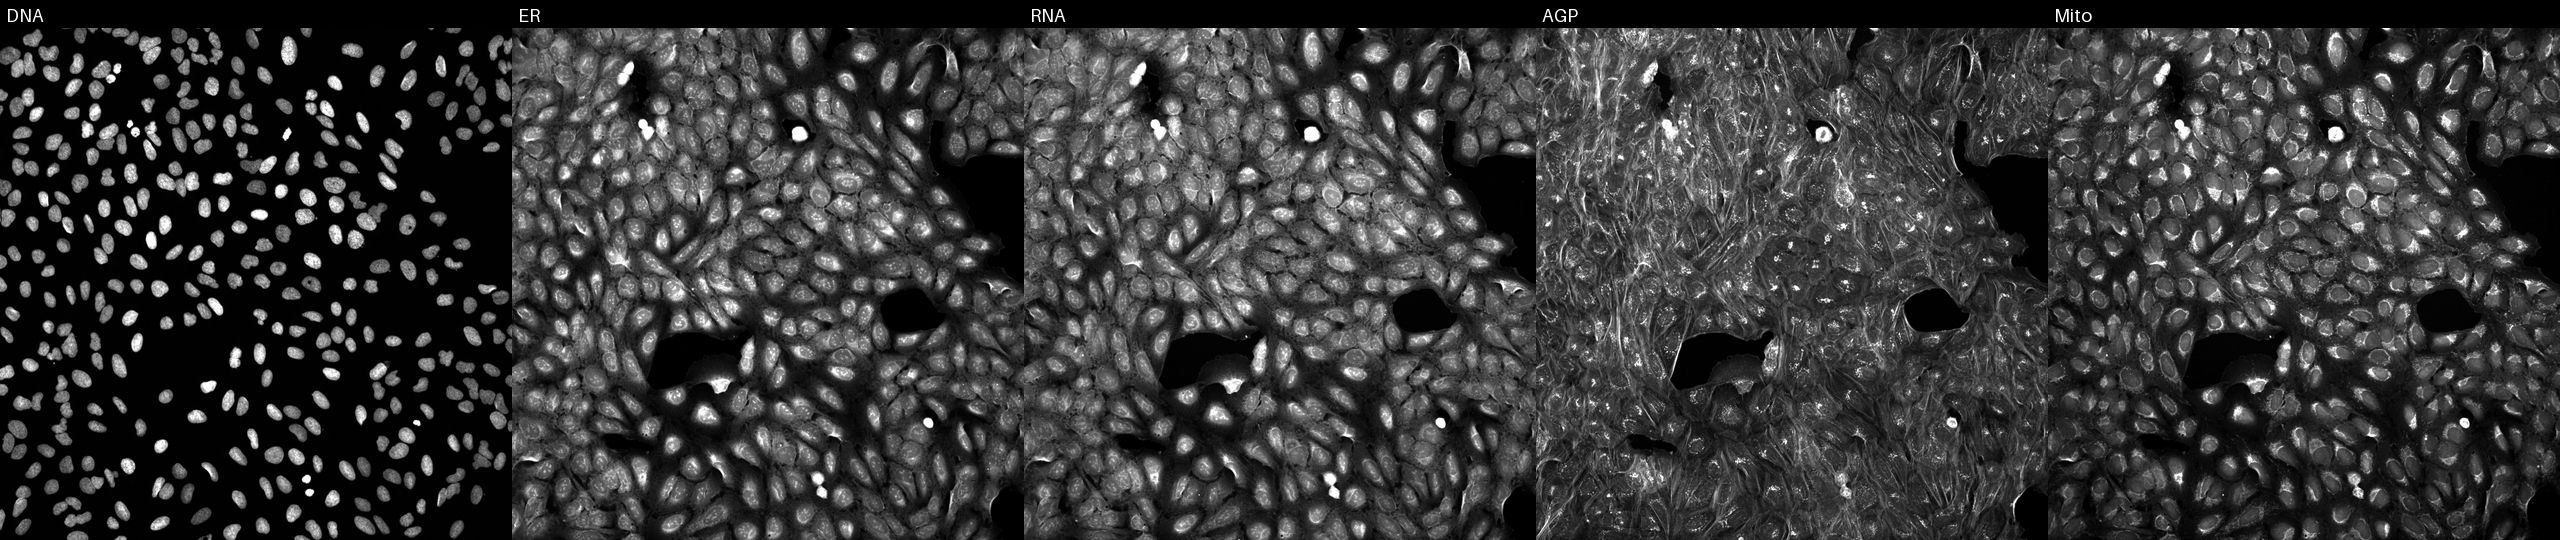
High-content fluorescence microscopy (Cell Painting). Cell line: U2OS. Perturbation: perturbed with a small-molecule compound (InChIKey WESBRRDDGYUJBW-UHFFFAOYSA-N) (JUMP id JCP2022_098264). From left to right: DNA, ER, RNA, AGP, and Mito.